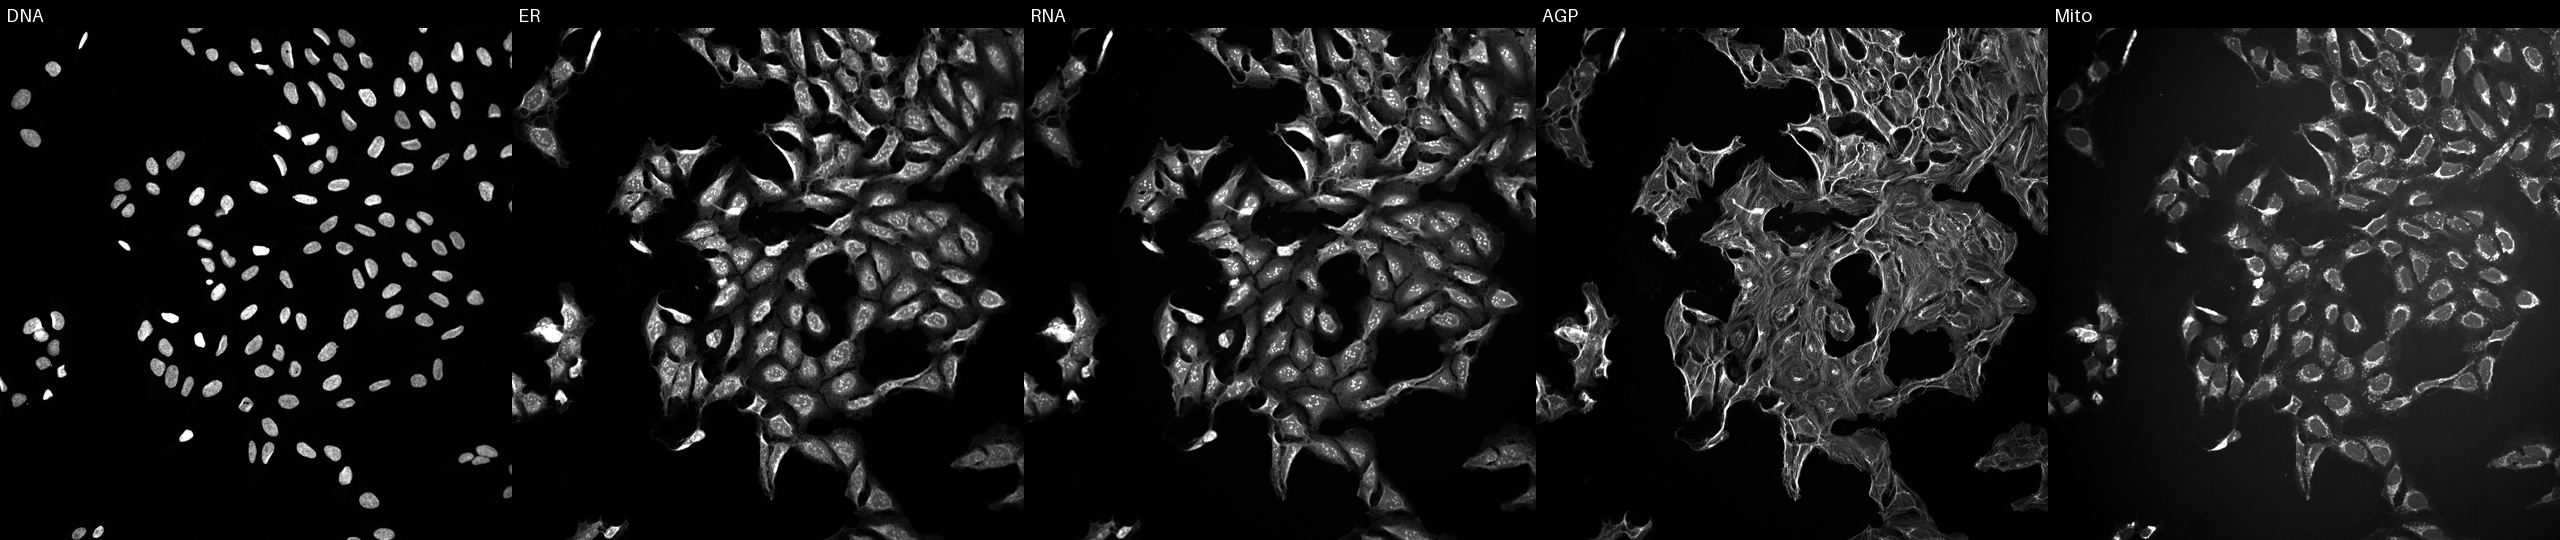
This image strip shows the five Cell Painting channels for a single field of U2OS cells treated with a small-molecule compound (InChIKey ALBKMJDFBZVHAK-UHFFFAOYSA-N) (JUMP id JCP2022_002118). Channels (left→right): Hoechst 33342, concanavalin A, SYTO 14, phalloidin and WGA, MitoTracker. Source 10, plate Dest210726-160150, well M19.